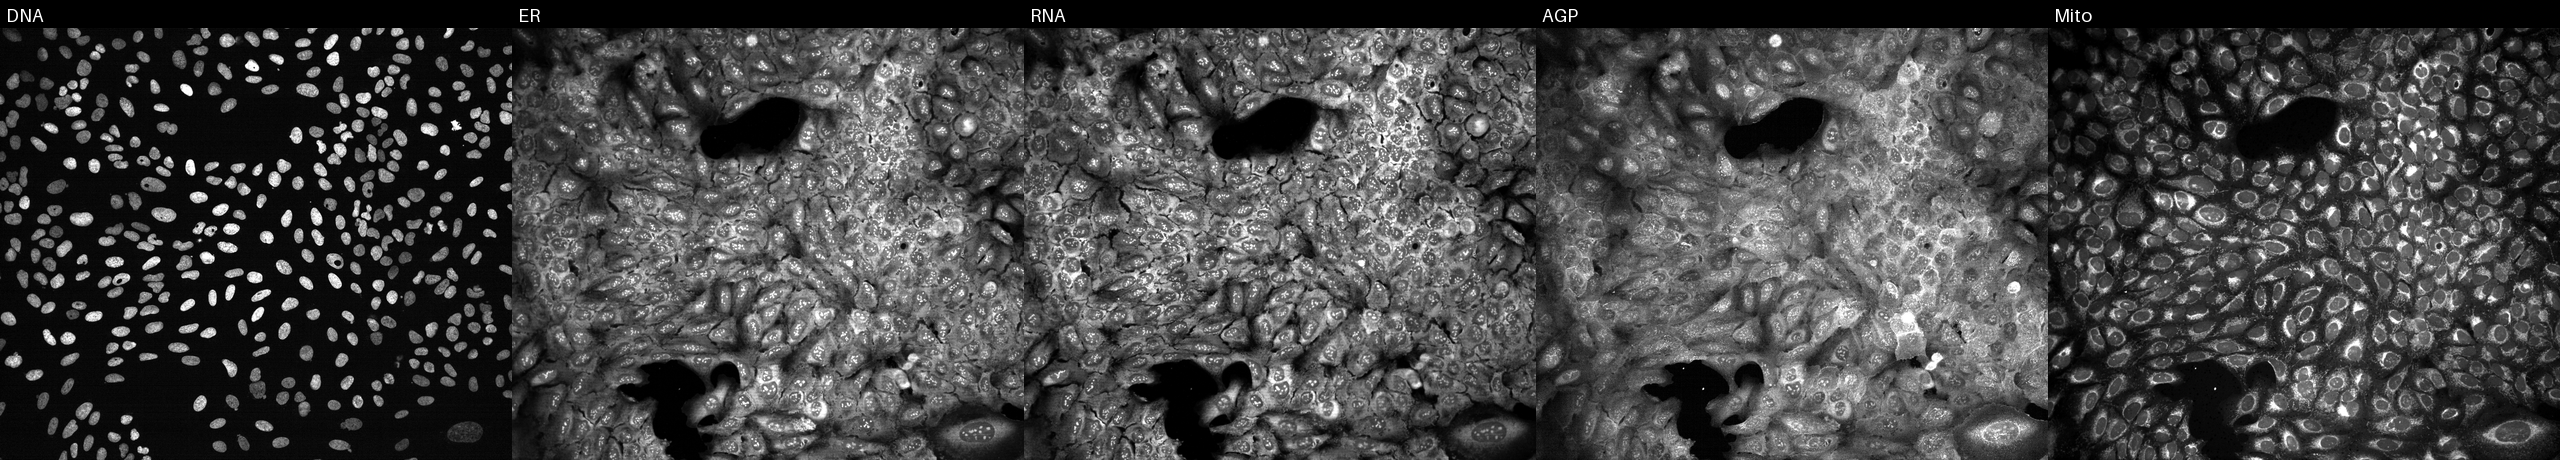
High-content fluorescence microscopy (Cell Painting). Cell line: U2OS. Perturbation: with KDM1A knocked out by CRISPR (JUMP id JCP2022_803640). Channels (left→right): DNA (nuclei); ER (endoplasmic reticulum); RNA (nucleoli and cytoplasmic RNA); AGP (actin cytoskeleton, Golgi, and plasma membrane); Mito (mitochondria).